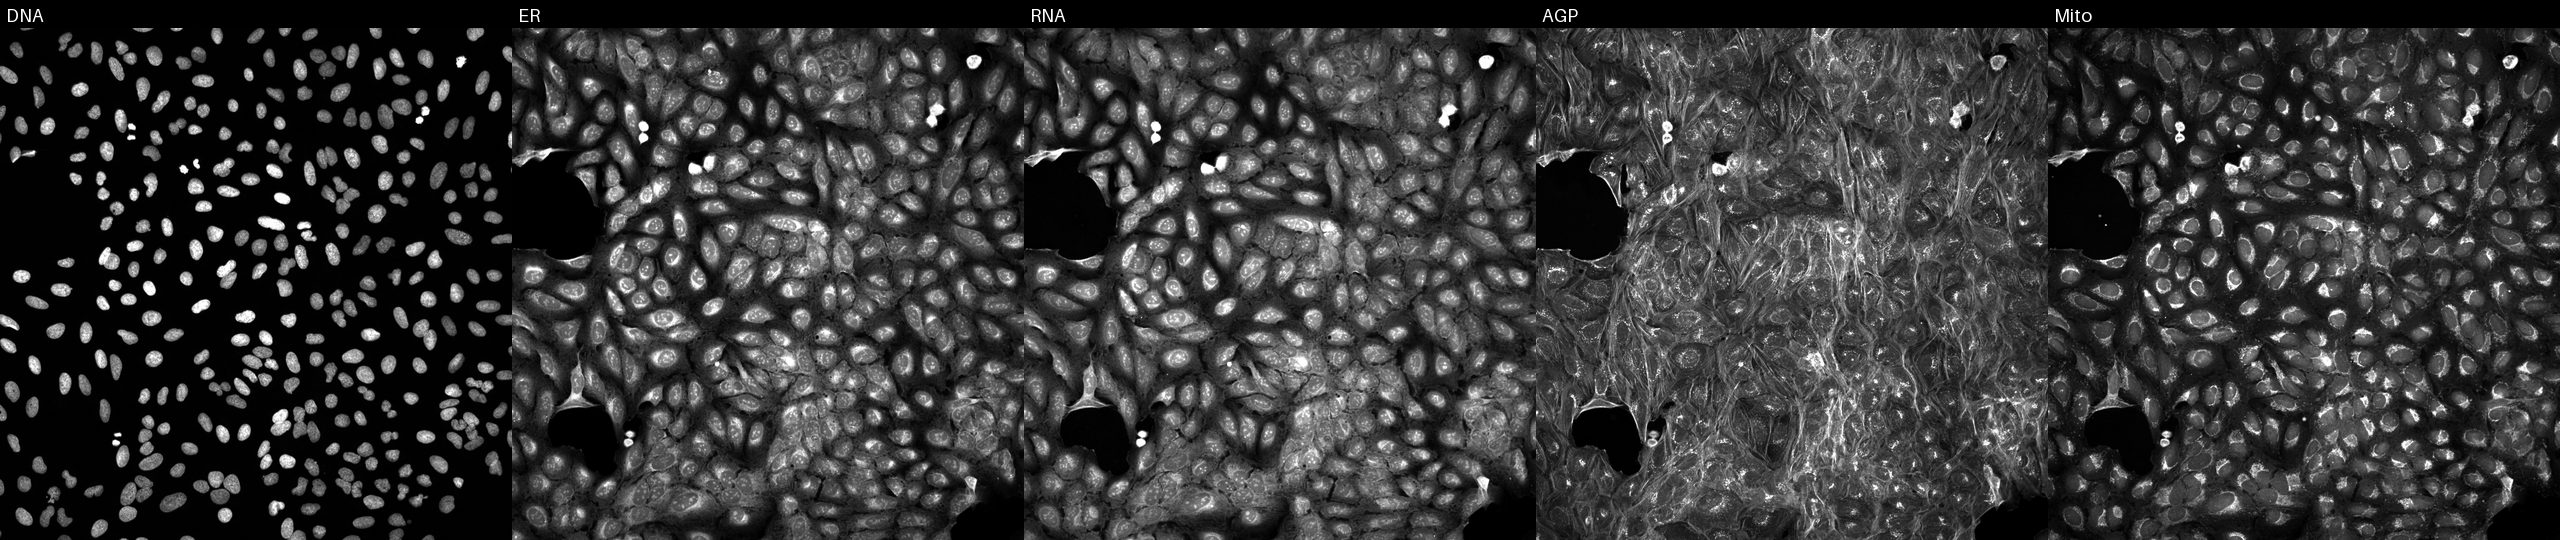
High-content fluorescence microscopy (Cell Painting). Cell line: U2OS. Perturbation: treated with DMSO vehicle only (negative control). The five panels, left to right, show DNA (nuclei); ER (endoplasmic reticulum); RNA (nucleoli and cytoplasmic RNA); AGP (actin cytoskeleton, Golgi, and plasma membrane); Mito (mitochondria). Source 5, plate ACPJUM032, well F05.